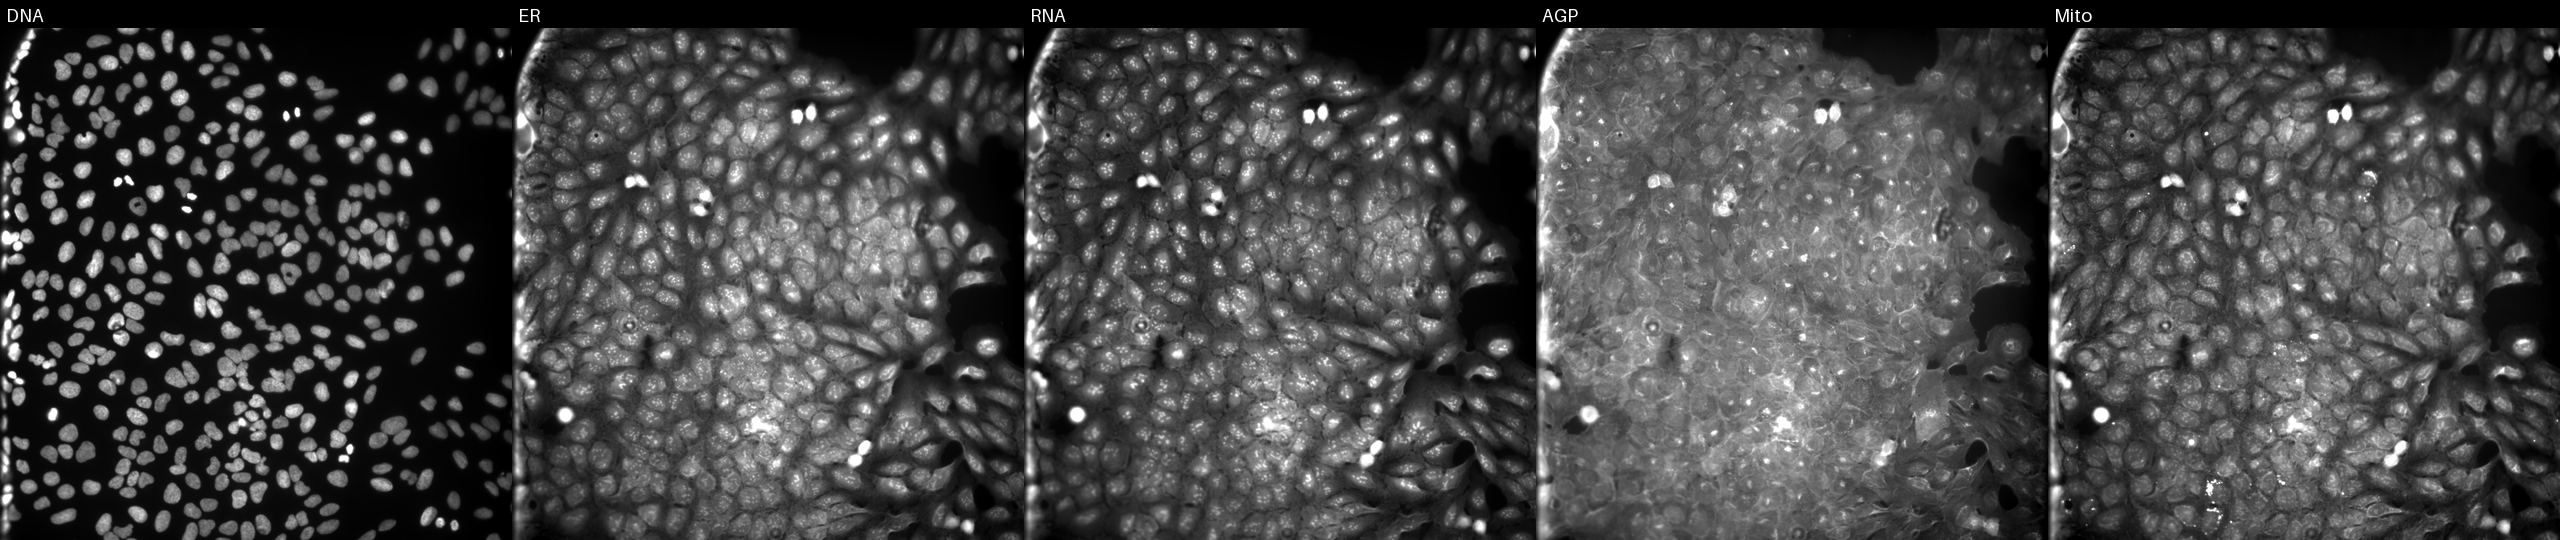
U2OS cells, Cell Painting assay, treated with DMSO vehicle only (negative control). Channels (left→right): DNA, ER, RNA, AGP, and Mito. Each panel is percentile-stretched 16-bit fluorescence. Source 9, plate GR00003381, well W02.